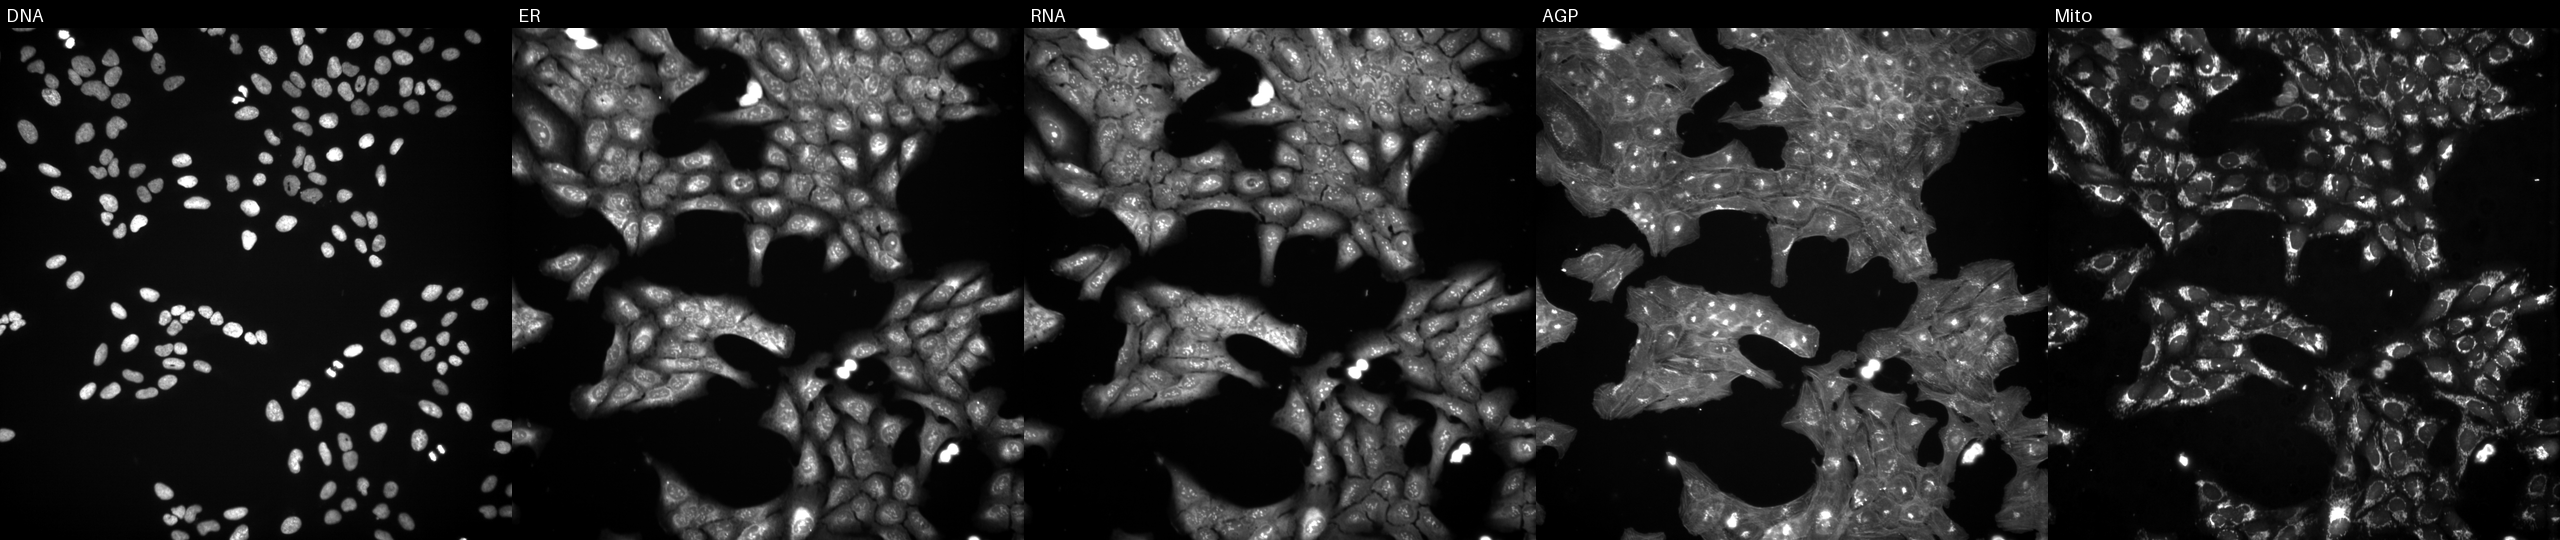
JUMP Cell Painting — COMPOUND plate. U2OS cells treated with a small-molecule compound (InChIKey LXMTXTWDKWLXOJ-UHFFFAOYSA-N). Channels (left→right): DNA, ER, RNA, AGP, and Mito.